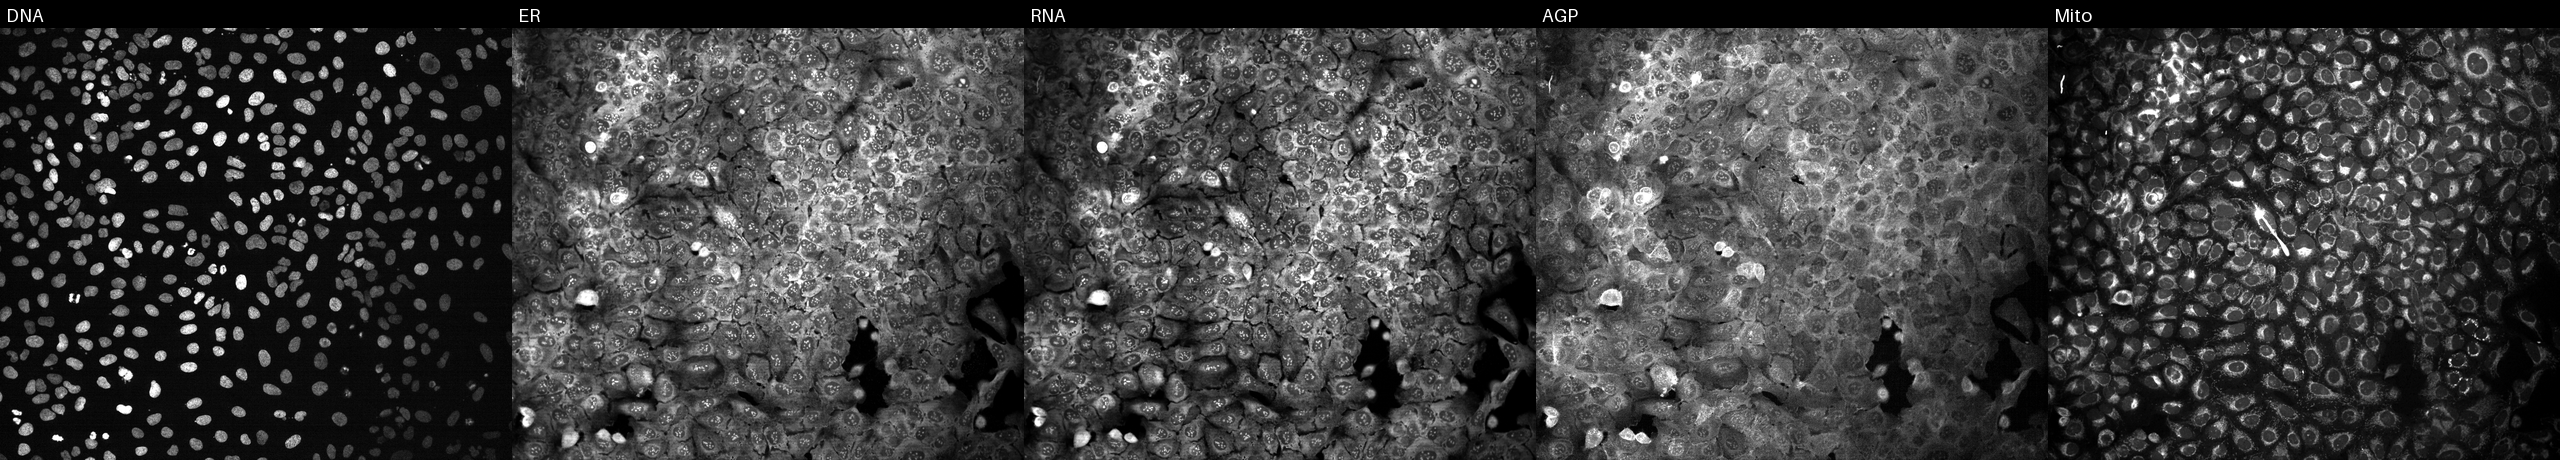
Five-channel Cell Painting image of U2OS cells following CRISPR knockout of RALGPS2. Channels (left→right): Hoechst 33342, concanavalin A, SYTO 14, phalloidin and WGA, MitoTracker.